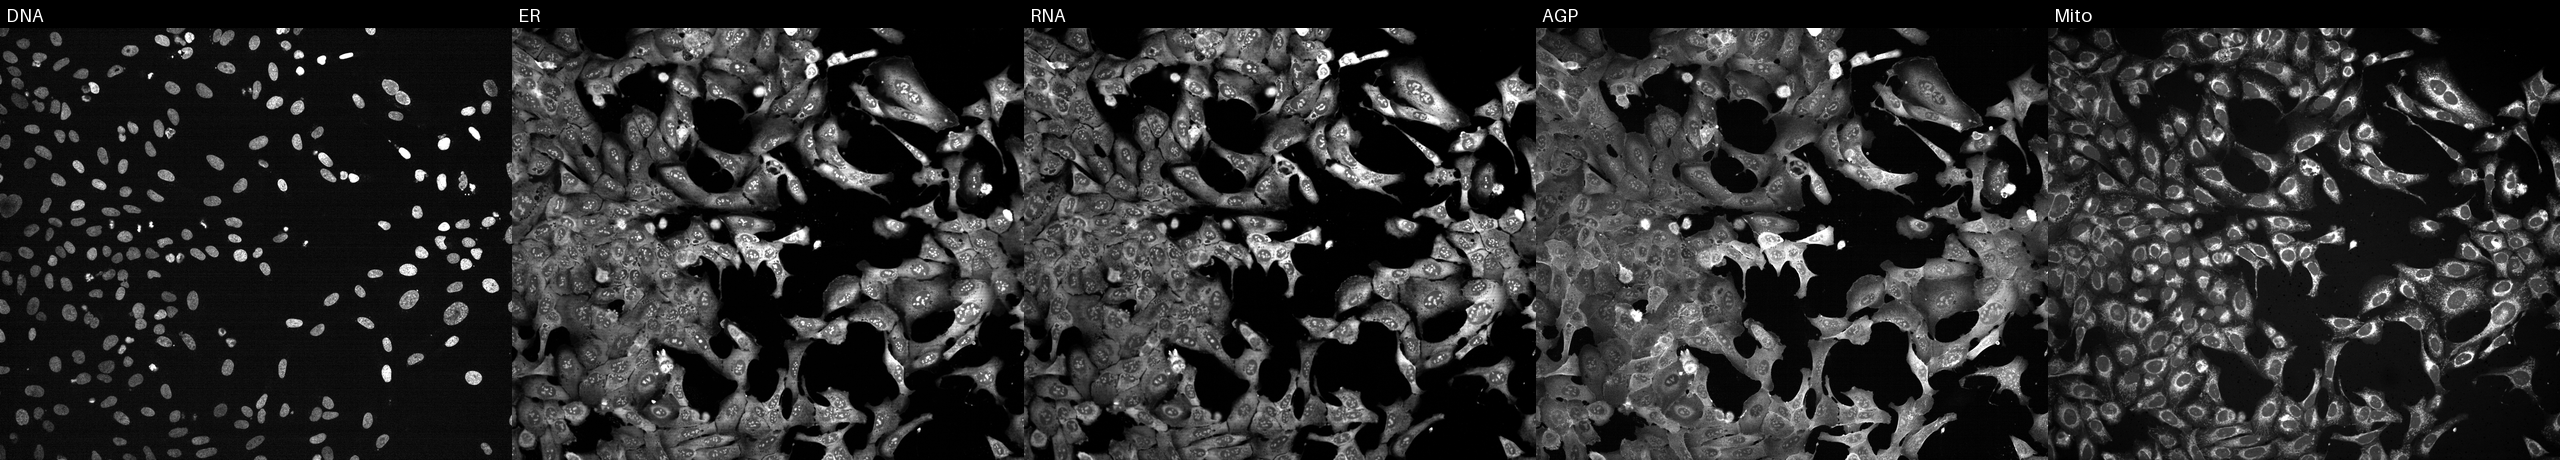
U2OS cells, Cell Painting assay, with STX18 knocked out by CRISPR. Channels (left→right): DNA, ER, RNA, AGP, and Mito. Each panel is percentile-stretched 16-bit fluorescence. Source 13, plate CP-CC9-R4-03, well A16.